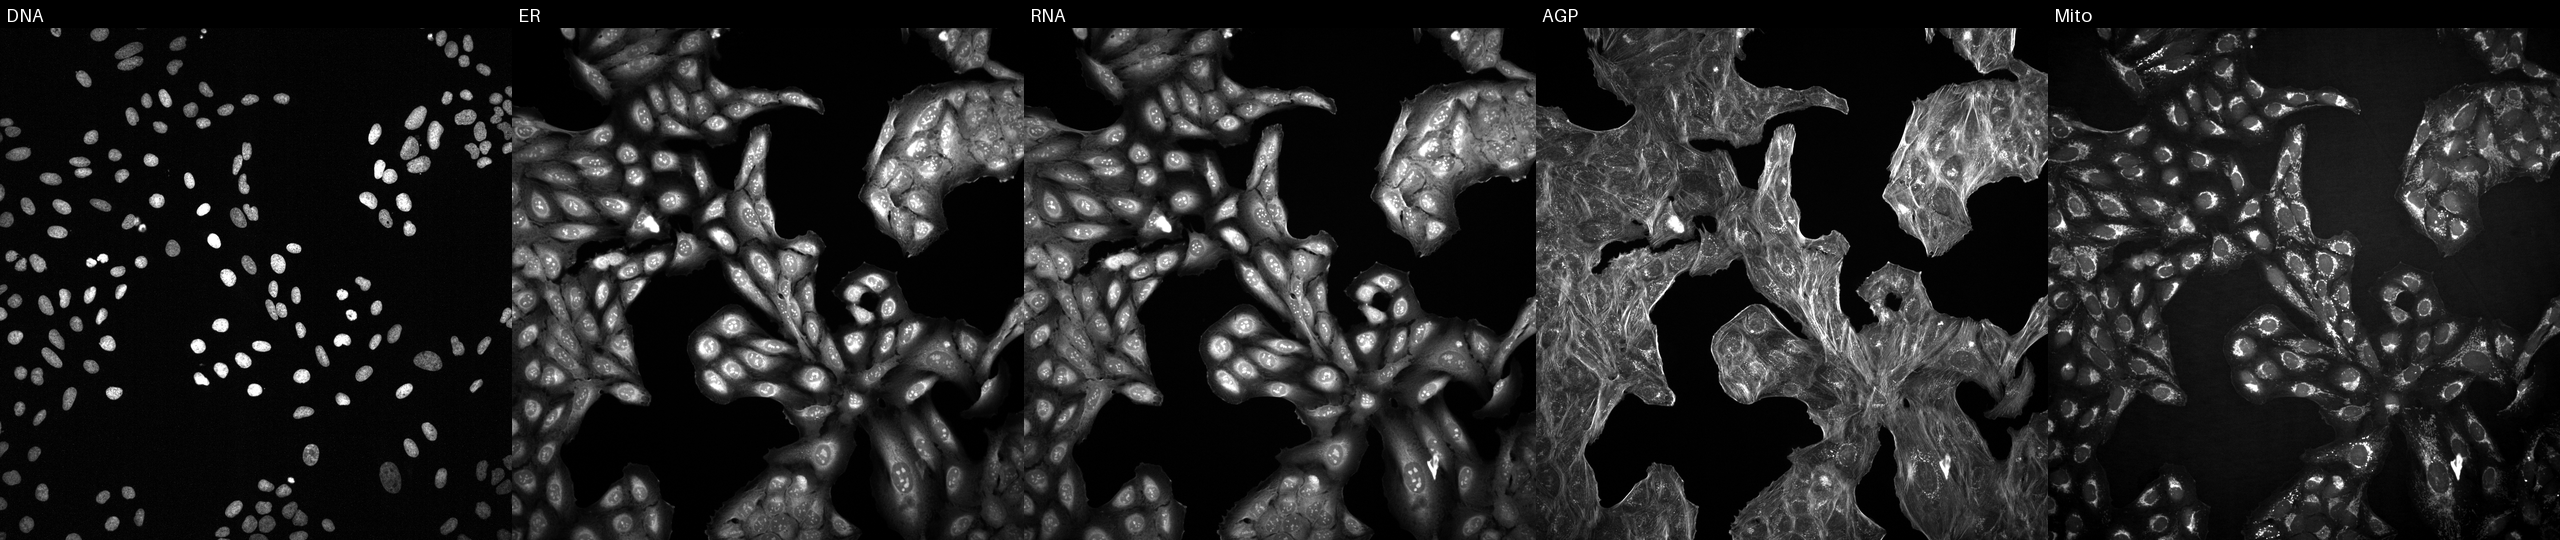
High-content fluorescence microscopy (Cell Painting). Cell line: U2OS. Perturbation: with an unidentified perturbation (not annotated in JUMP metadata). The five panels, left to right, show Hoechst 33342, concanavalin A, SYTO 14, phalloidin and WGA, MitoTracker. Source 2, plate 1053601756, well B17.